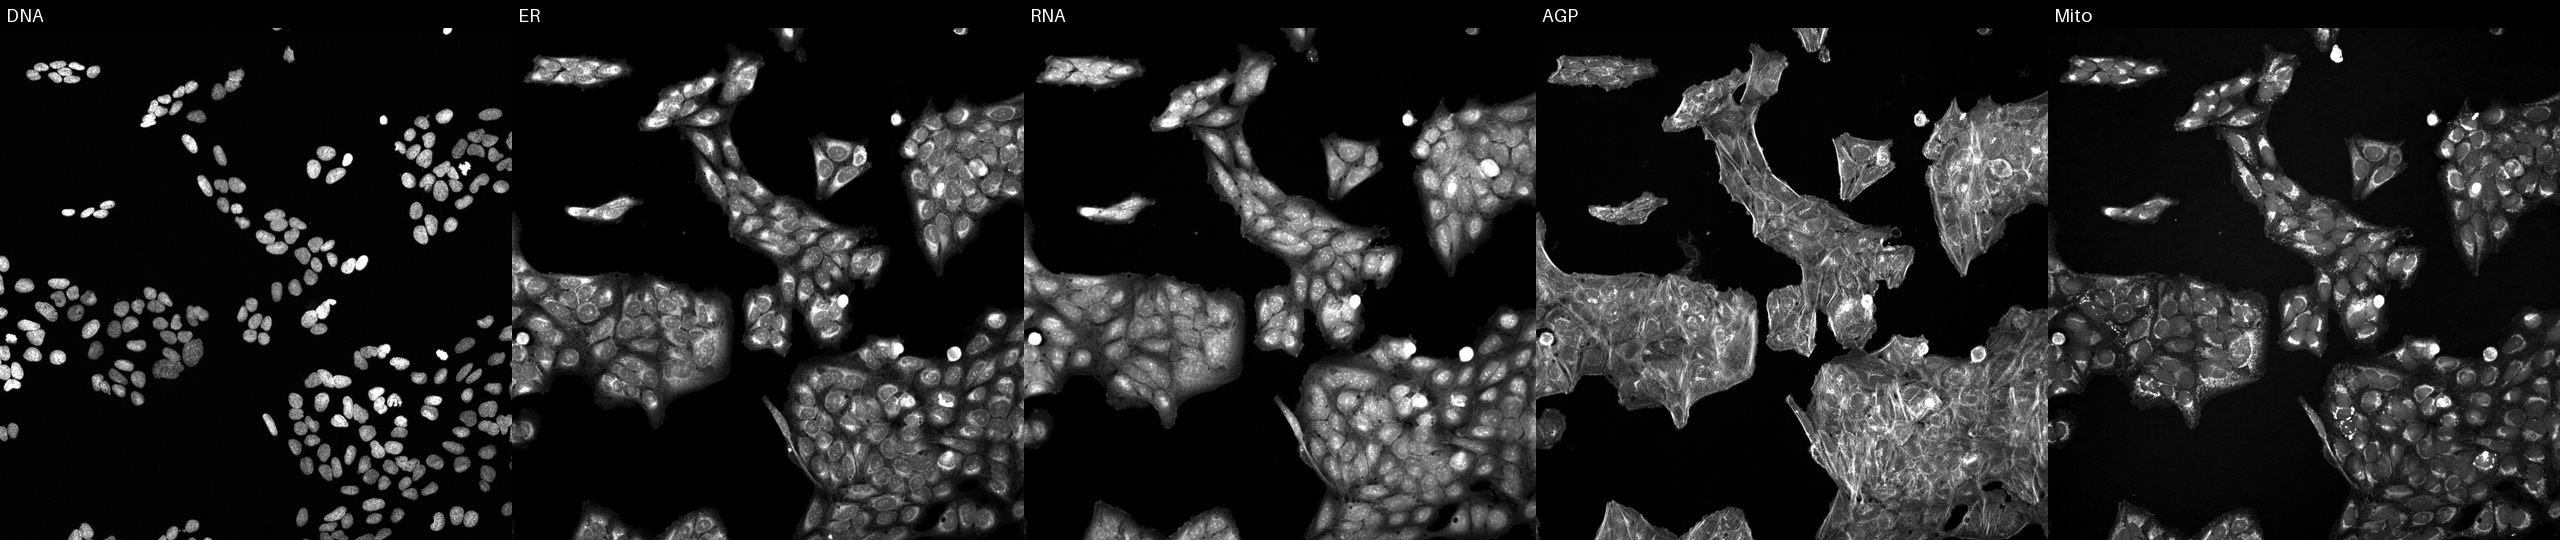
Channels (left→right): DNA, ER, RNA, AGP, and Mito. U2OS osteosarcoma cells treated with a small-molecule compound. Cell Painting assay, JUMP-CP dataset.